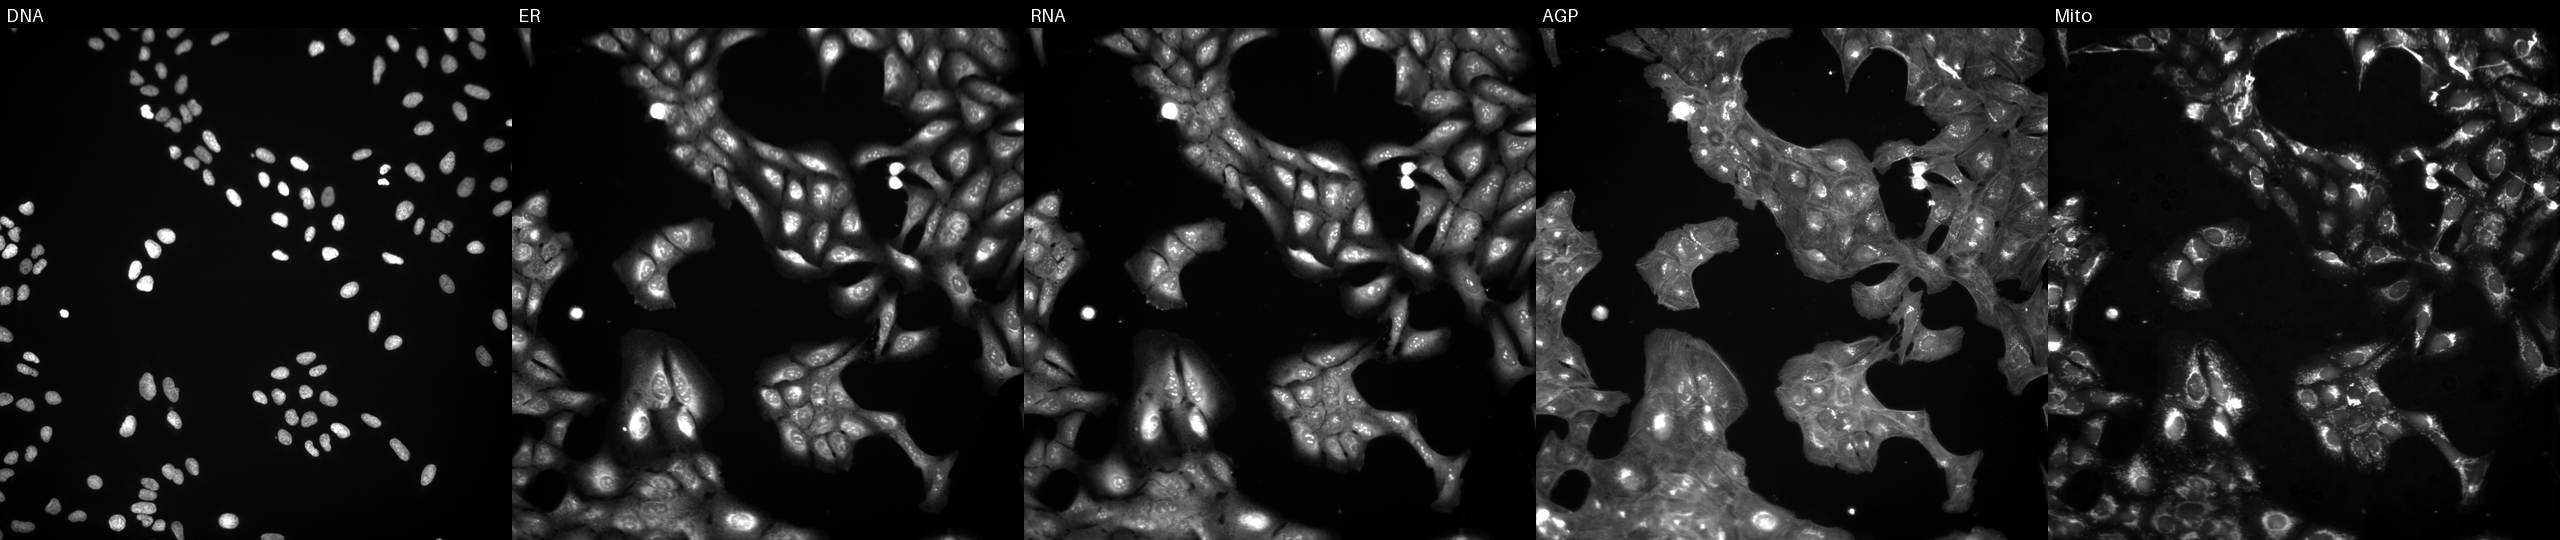
U2OS cells, Cell Painting assay, exposed to a small-molecule compound [SMILES: NC(CSSCC(N)C(=O)O)C(=O)O] (JUMP id JCP2022_048971). Panels show, left to right, DNA, ER, RNA, AGP, and Mito. Each panel is percentile-stretched 16-bit fluorescence.